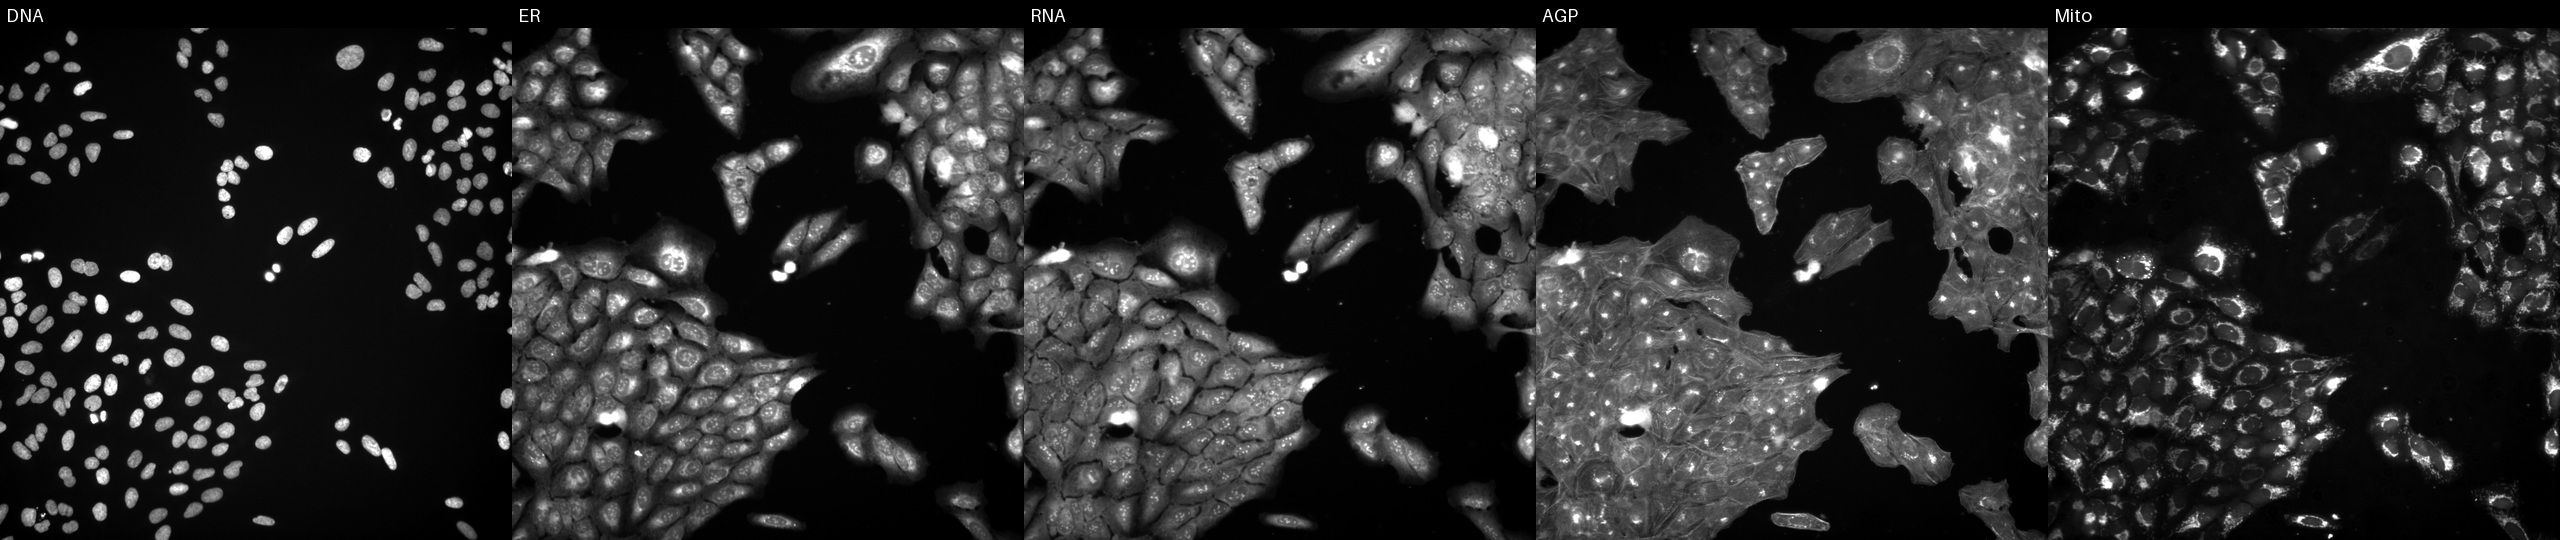
JUMP Cell Painting — COMPOUND plate. U2OS cells treated with a small-molecule compound (InChIKey AEJGGPVPSJIVDZ-UHFFFAOYSA-N). Channels (left→right): DNA, ER, RNA, AGP, and Mito. Source 3, plate BR5867a3, well D08.